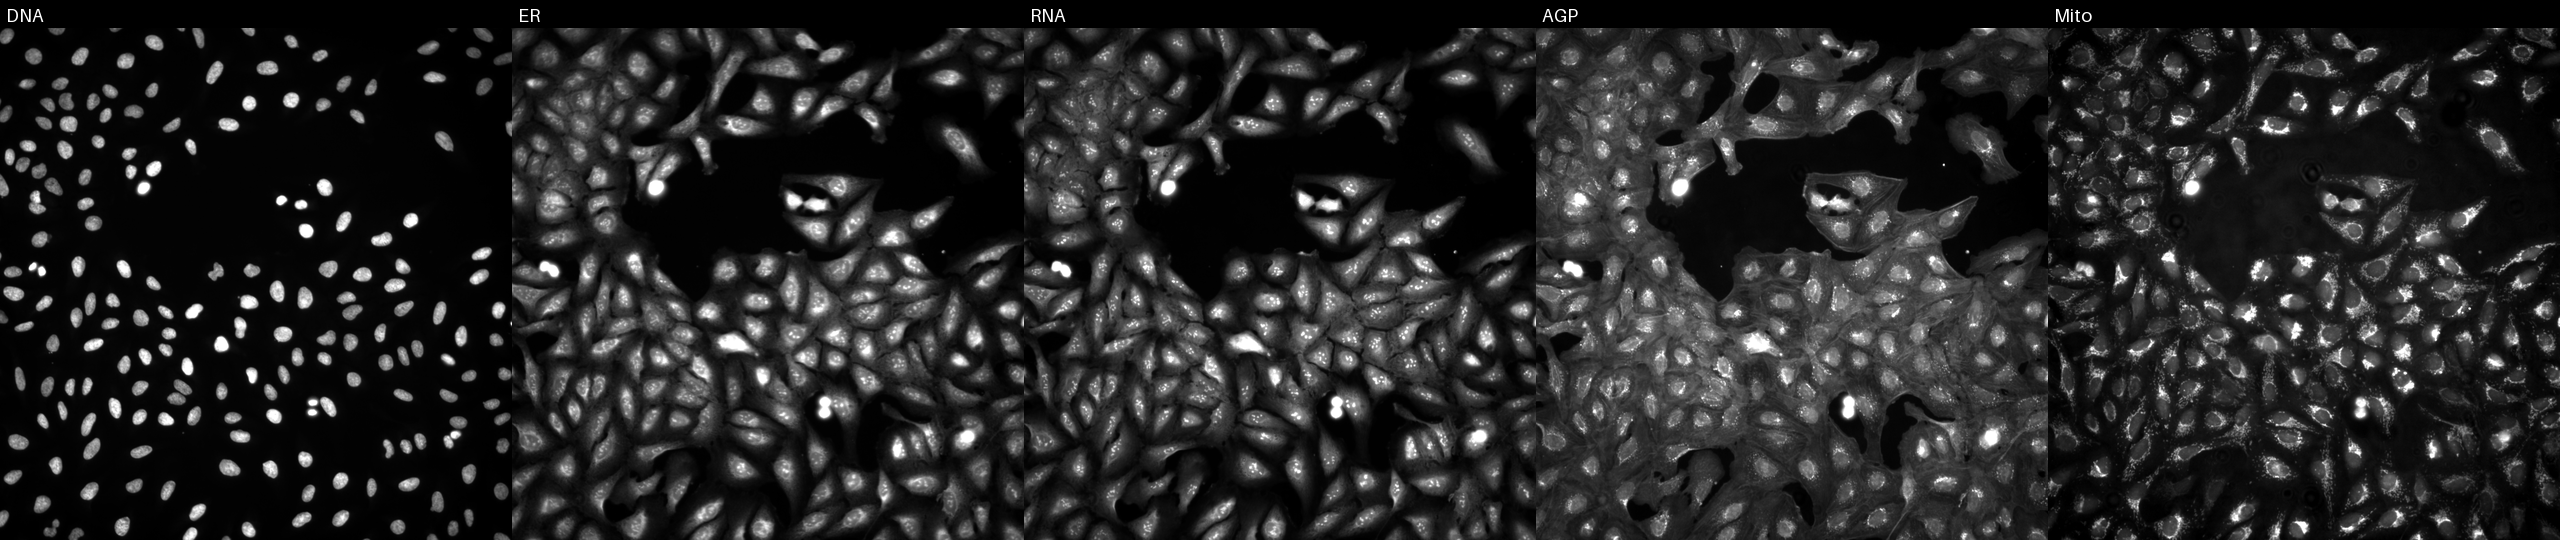
Panels show, left to right, Hoechst 33342, concanavalin A, SYTO 14, phalloidin and WGA, MitoTracker. U2OS osteosarcoma cells in an empty control well (no perturbation) (JUMP id JCP2022_999999). Cell Painting assay, JUMP-CP dataset. Source 4, plate BR00124793, well N01.